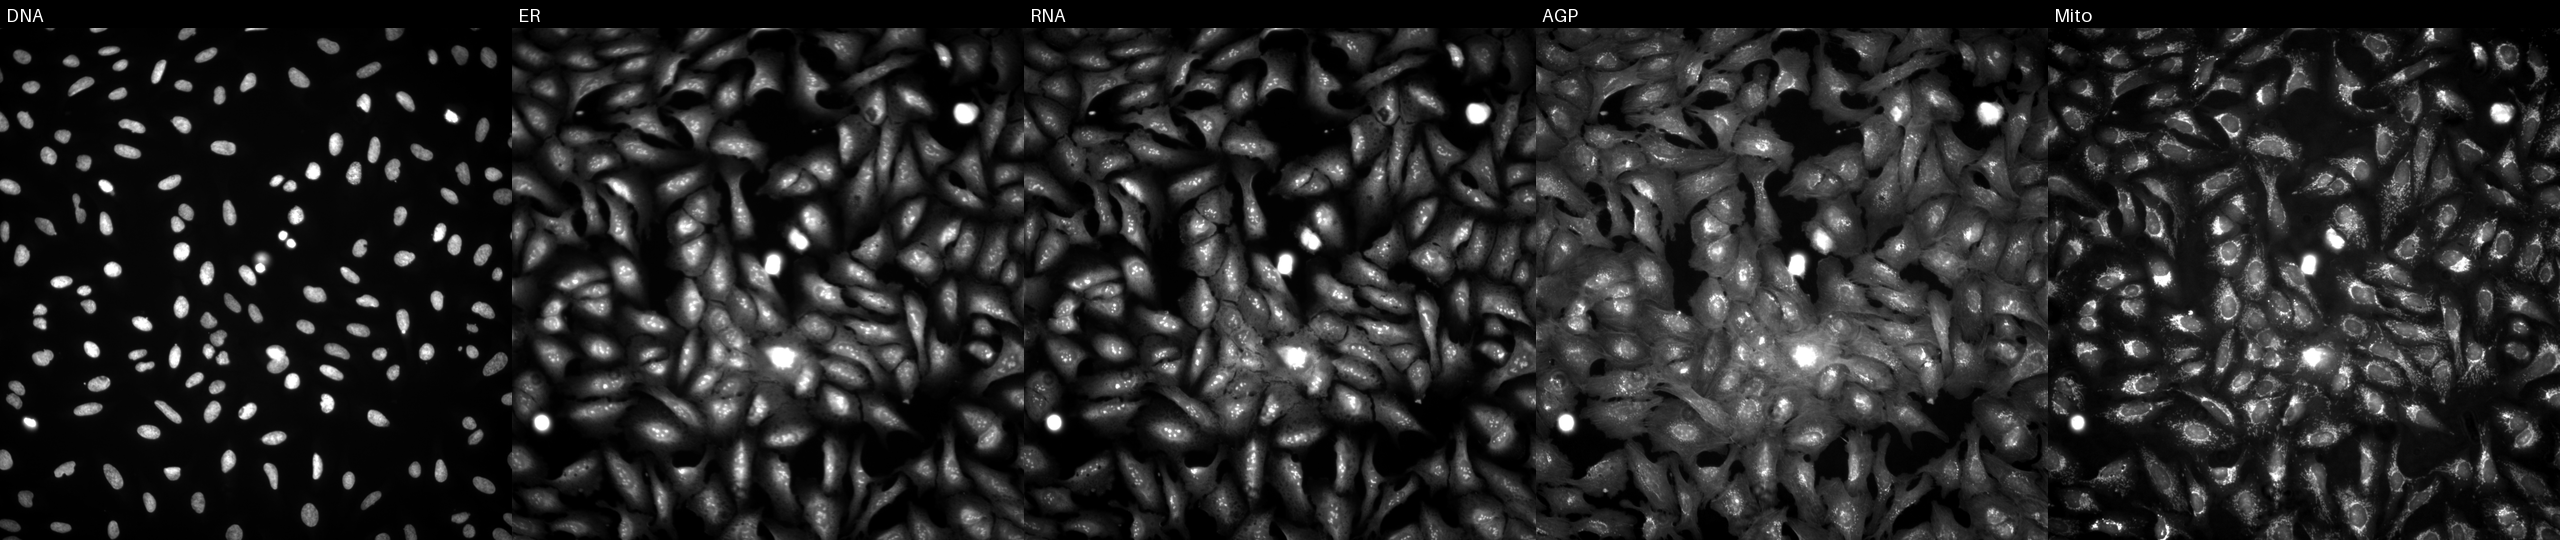
This image strip shows the five Cell Painting channels for a single field of U2OS cells overexpressing AAK1 via ORF transduction (JUMP id JCP2022_914725). From left to right: DNA (nuclei); ER (endoplasmic reticulum); RNA (nucleoli and cytoplasmic RNA); AGP (actin cytoskeleton, Golgi, and plasma membrane); Mito (mitochondria). Source 4, plate BR00124787, well J07.